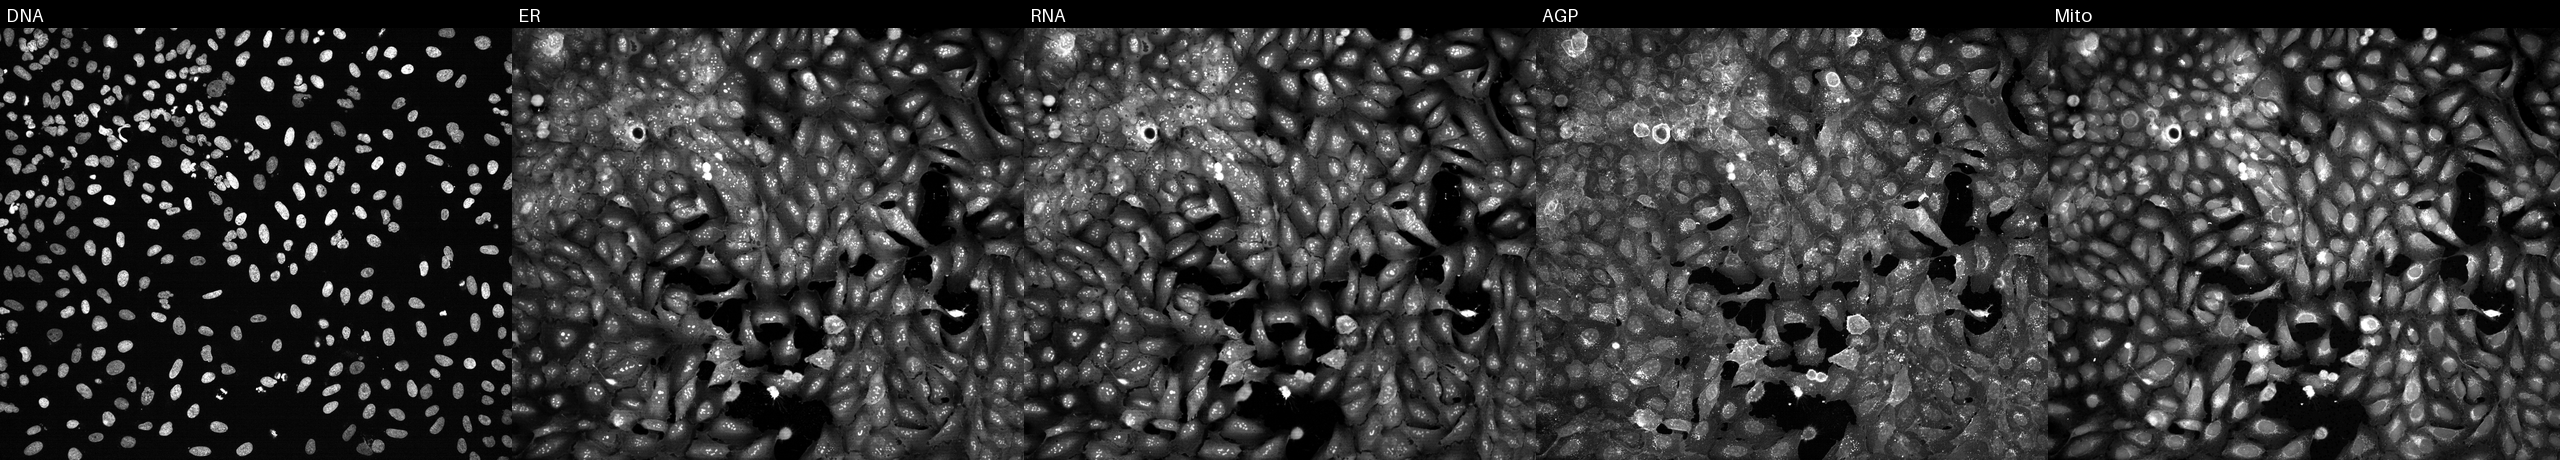
Five-channel Cell Painting image of U2OS cells following CRISPR knockout of NCR1 (JUMP id JCP2022_804458). Panels show, left to right, DNA, ER, RNA, AGP, and Mito. Source 13, plate CP-CC9-R1-02, well H09.